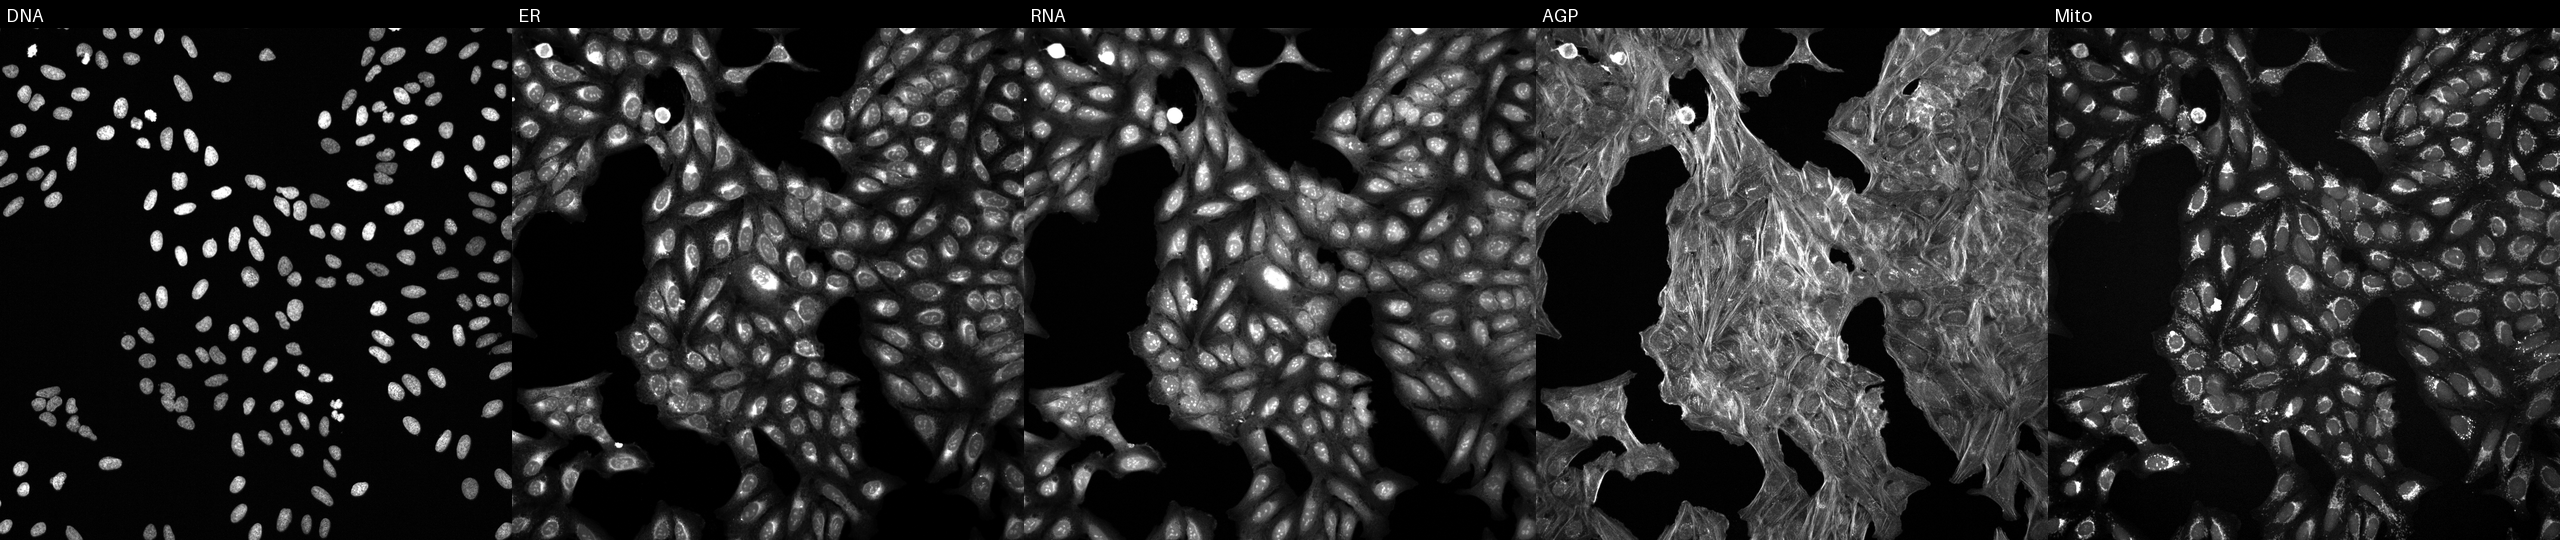
JUMP Cell Painting — COMPOUND plate. U2OS cells perturbed with a small-molecule compound (InChIKey BMROMWSTYPEQAX-UHFFFAOYSA-N) (JUMP id JCP2022_007322). Panels show, left to right, DNA, ER, RNA, AGP, and Mito. Source 6, plate 110000293083, well J16.